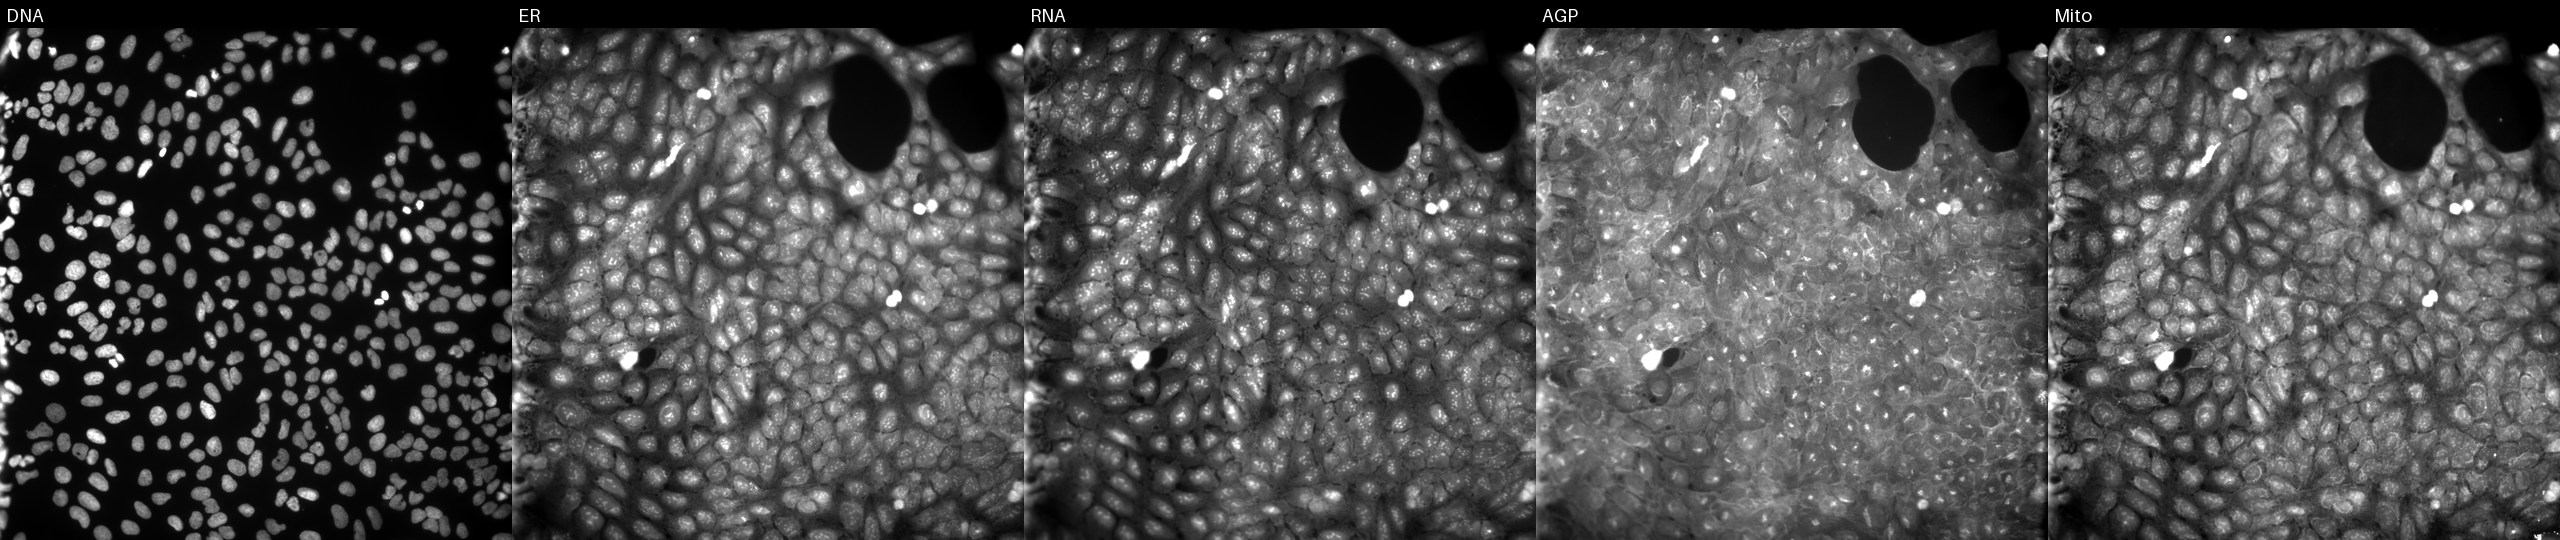
Five-channel Cell Painting image of U2OS cells treated with a small-molecule compound (InChIKey CRKMGTFXFLAMJK-UHFFFAOYSA-N). From left to right: DNA (nuclei); ER (endoplasmic reticulum); RNA (nucleoli and cytoplasmic RNA); AGP (actin cytoskeleton, Golgi, and plasma membrane); Mito (mitochondria). Source 9, plate GR00003382, well AB08.